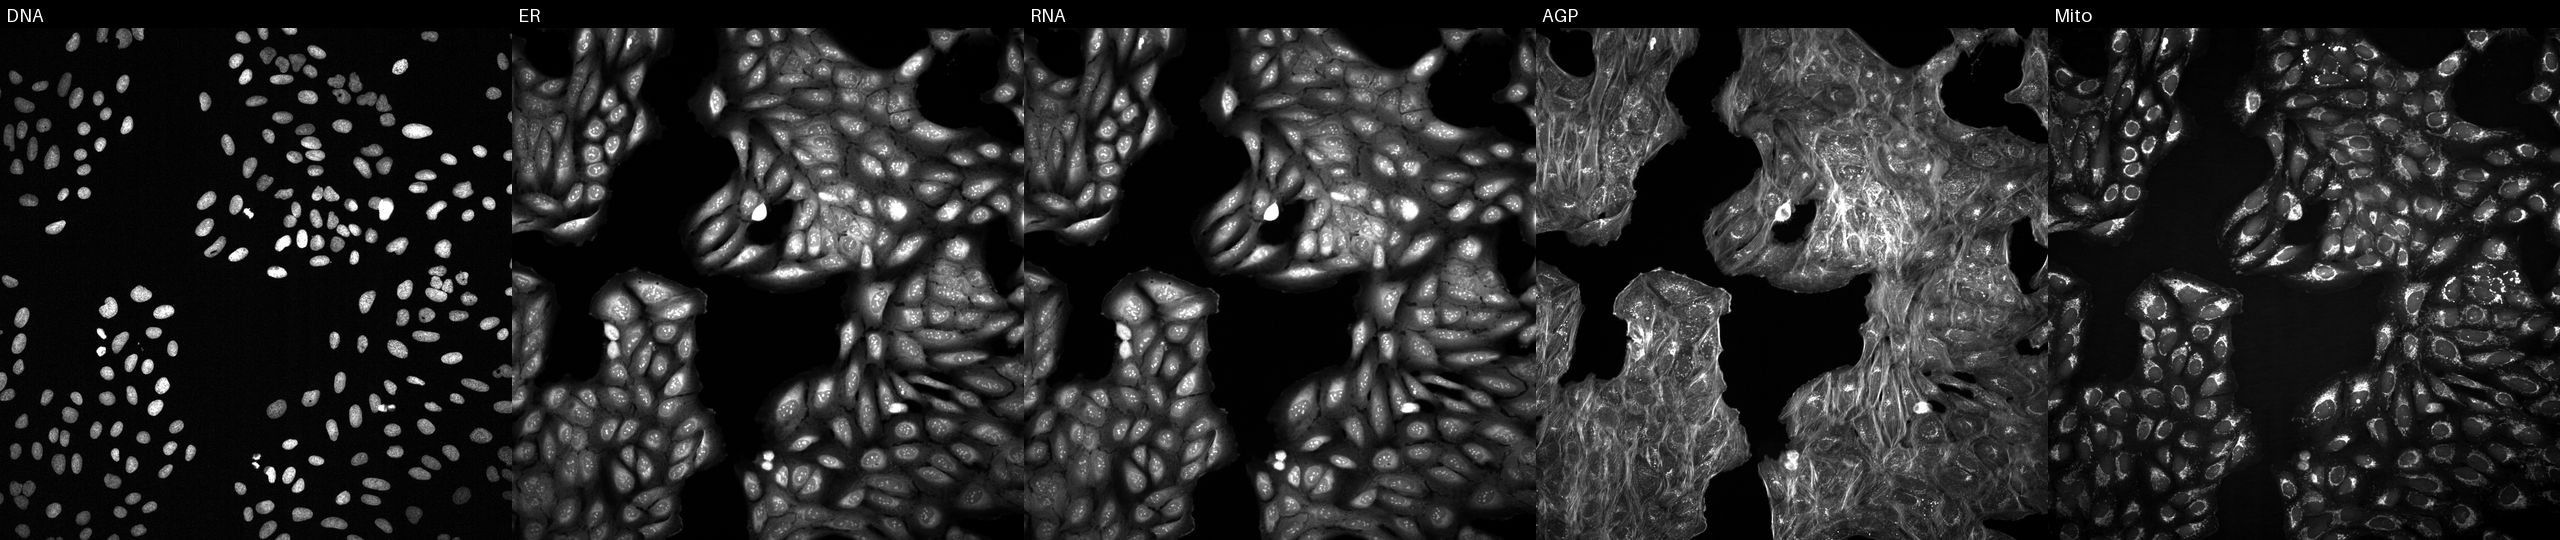
JUMP Cell Painting — COMPOUND plate. U2OS cells treated with a small-molecule compound (InChIKey YBXBOMVXPNSBFT-UHFFFAOYSA-N). From left to right: Hoechst 33342, concanavalin A, SYTO 14, phalloidin and WGA, MitoTracker. Source 2, plate 1053601756, well A15.